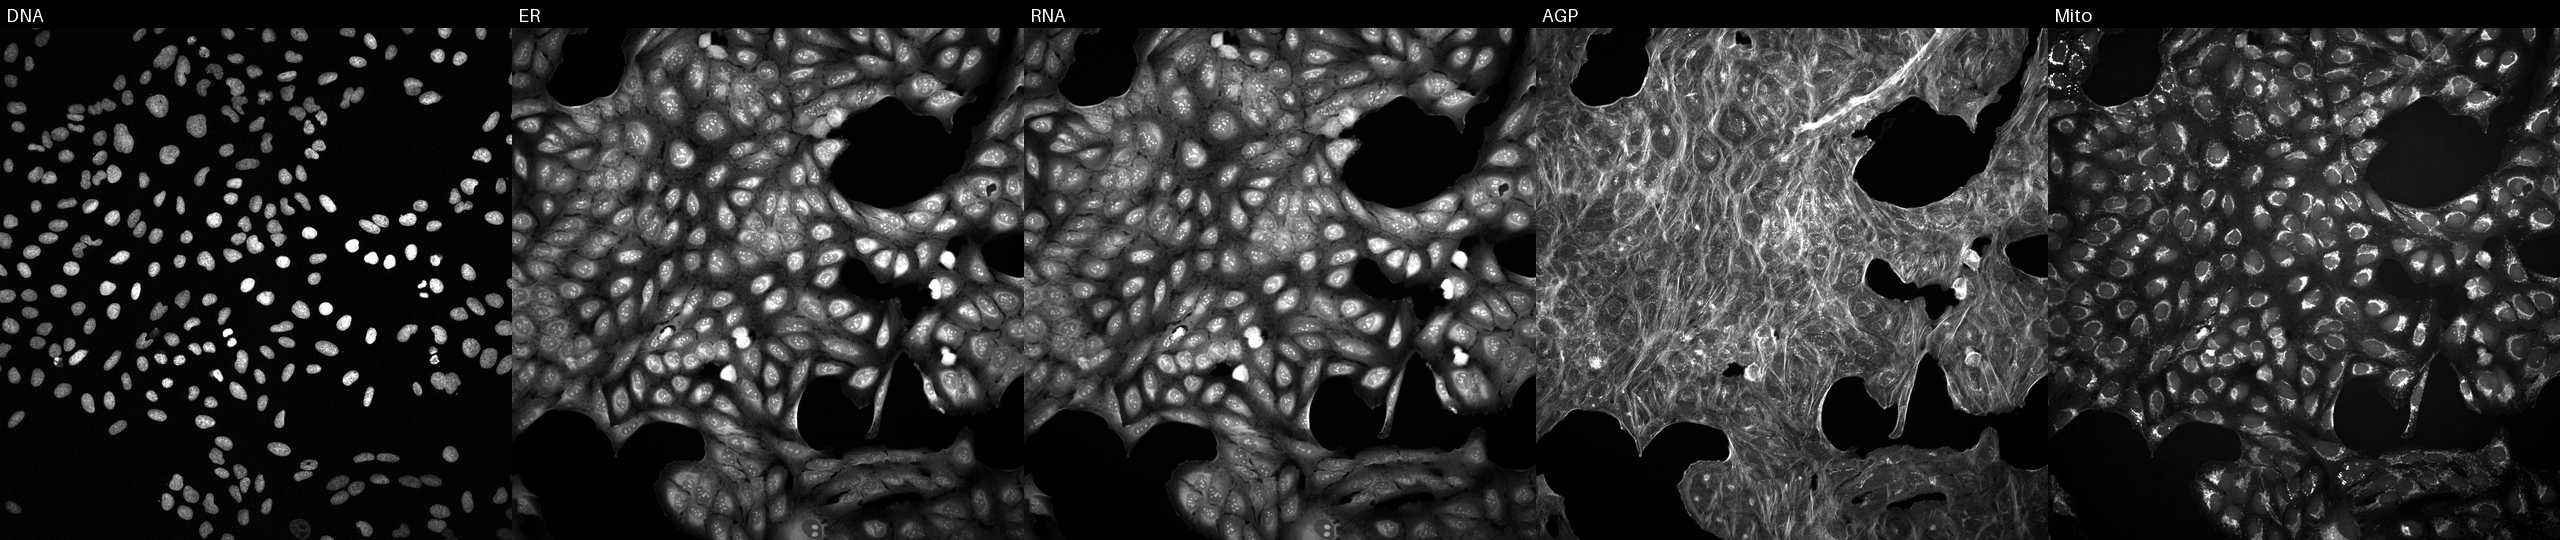
From left to right: DNA (nuclei); ER (endoplasmic reticulum); RNA (nucleoli and cytoplasmic RNA); AGP (actin cytoskeleton, Golgi, and plasma membrane); Mito (mitochondria). U2OS osteosarcoma cells with an unidentified perturbation (not annotated in JUMP metadata). Cell Painting assay, JUMP-CP dataset.